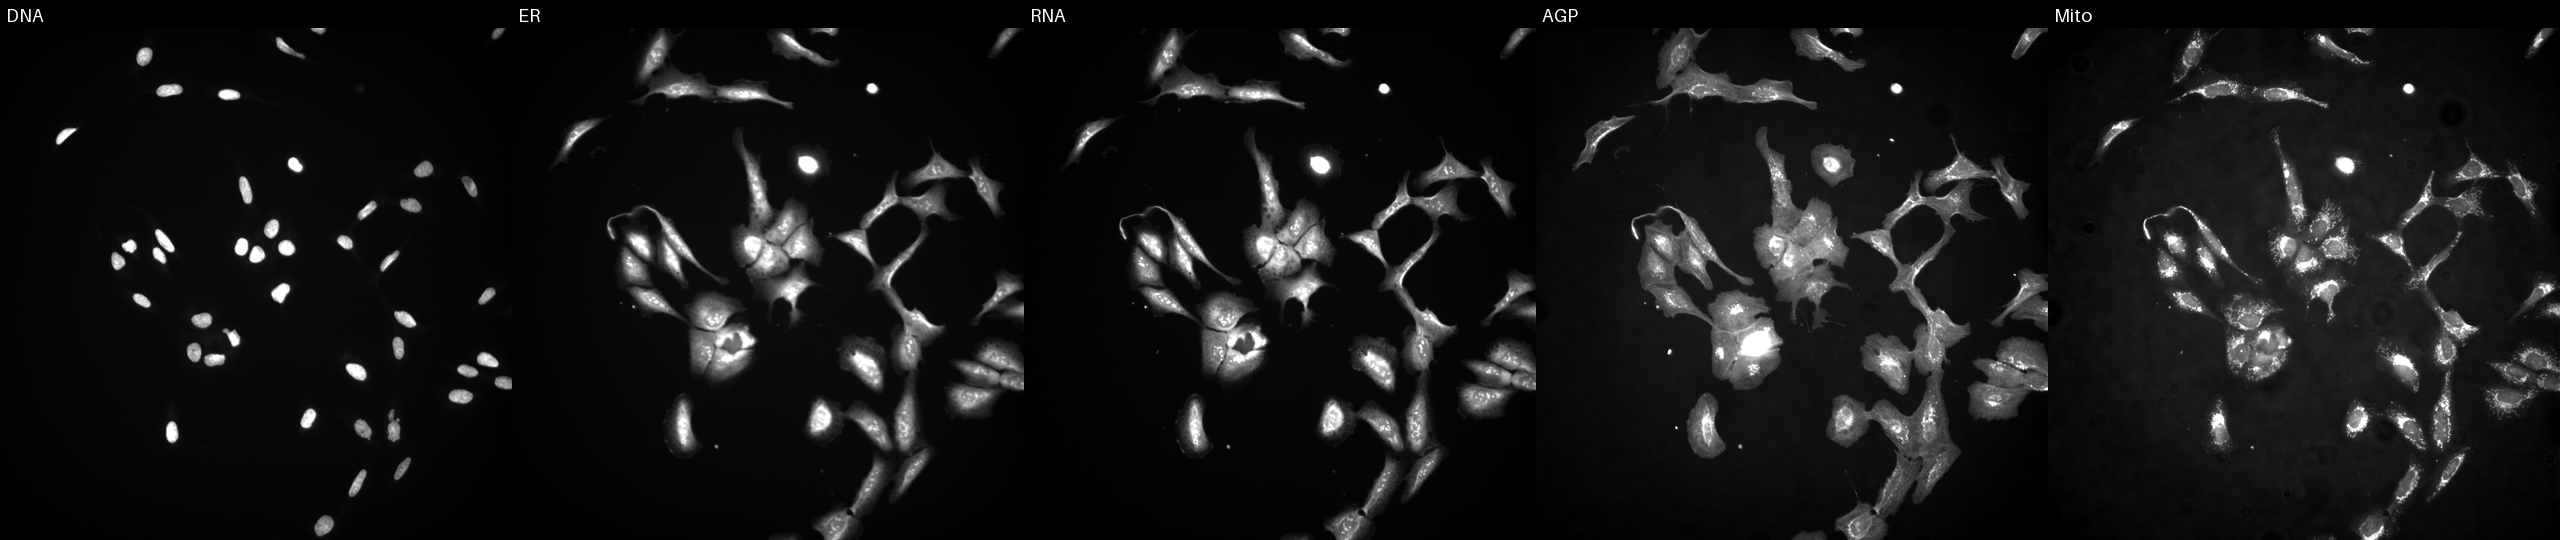
U2OS cells, Cell Painting assay, with CDX1 overexpressed (ORF) (JUMP id JCP2022_910002). Channels (left→right): Hoechst 33342, concanavalin A, SYTO 14, phalloidin and WGA, MitoTracker. Each panel is percentile-stretched 16-bit fluorescence.